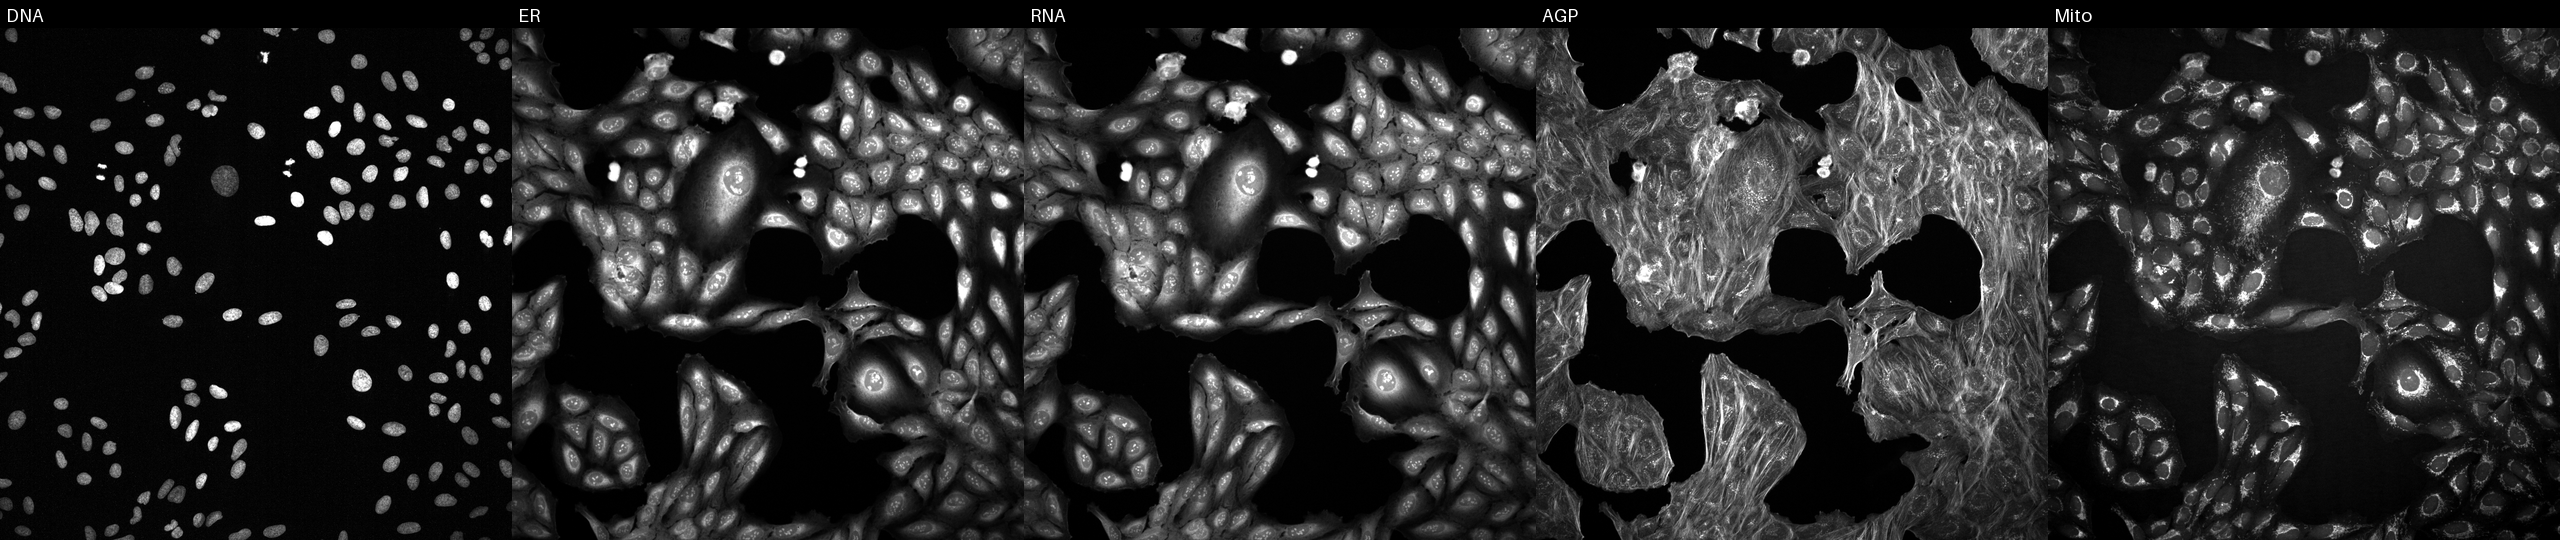
This image strip shows the five Cell Painting channels for a single field of U2OS cells with an unidentified perturbation (not annotated in JUMP metadata). From left to right: DNA (nuclei); ER (endoplasmic reticulum); RNA (nucleoli and cytoplasmic RNA); AGP (actin cytoskeleton, Golgi, and plasma membrane); Mito (mitochondria). Source 2, plate 1053601756, well D08.